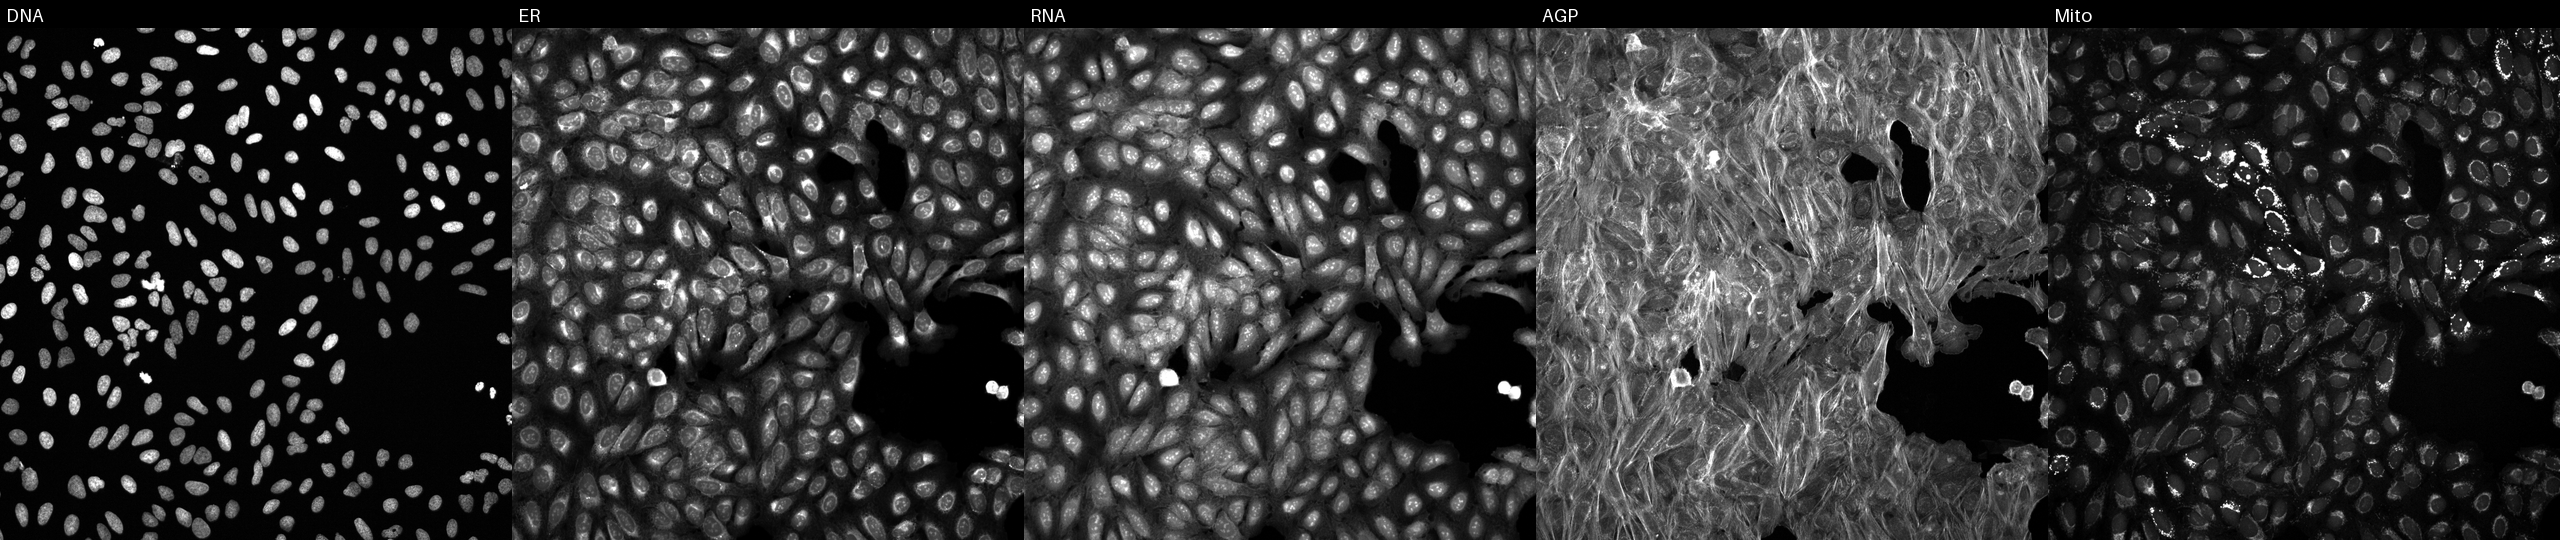
This image strip shows the five Cell Painting channels for a single field of U2OS cells treated with a small-molecule compound (InChIKey GNEGZOQLRNGVRO-UHFFFAOYSA-N) [SMILES: CCS(=O)(=O)Nc1ccc(N(C)C)c(CN(C(=O)C(C)(C)C)C(C)c2ccccc2)c1] (JUMP id JCP2022_026563). The five panels, left to right, show DNA (nuclei); ER (endoplasmic reticulum); RNA (nucleoli and cytoplasmic RNA); AGP (actin cytoskeleton, Golgi, and plasma membrane); Mito (mitochondria).